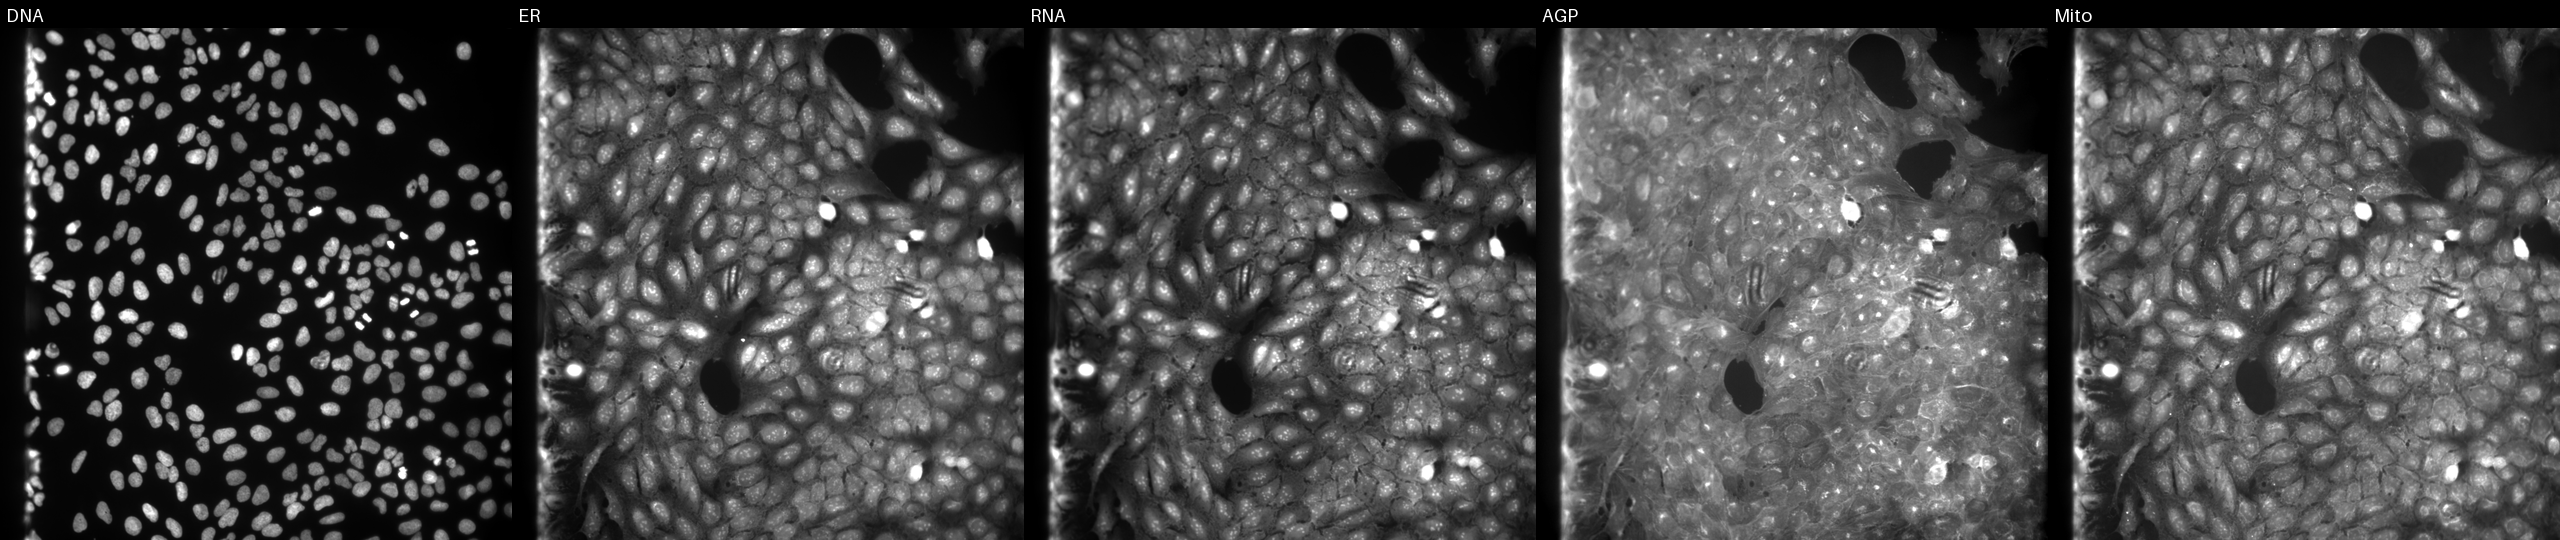
U2OS cells, Cell Painting assay, exposed to a small-molecule compound (InChIKey DTINGPKYLRIBCY-UHFFFAOYSA-N). From left to right: DNA, ER, RNA, AGP, and Mito. Each panel is percentile-stretched 16-bit fluorescence. Source 9, plate GR00003381, well D05.